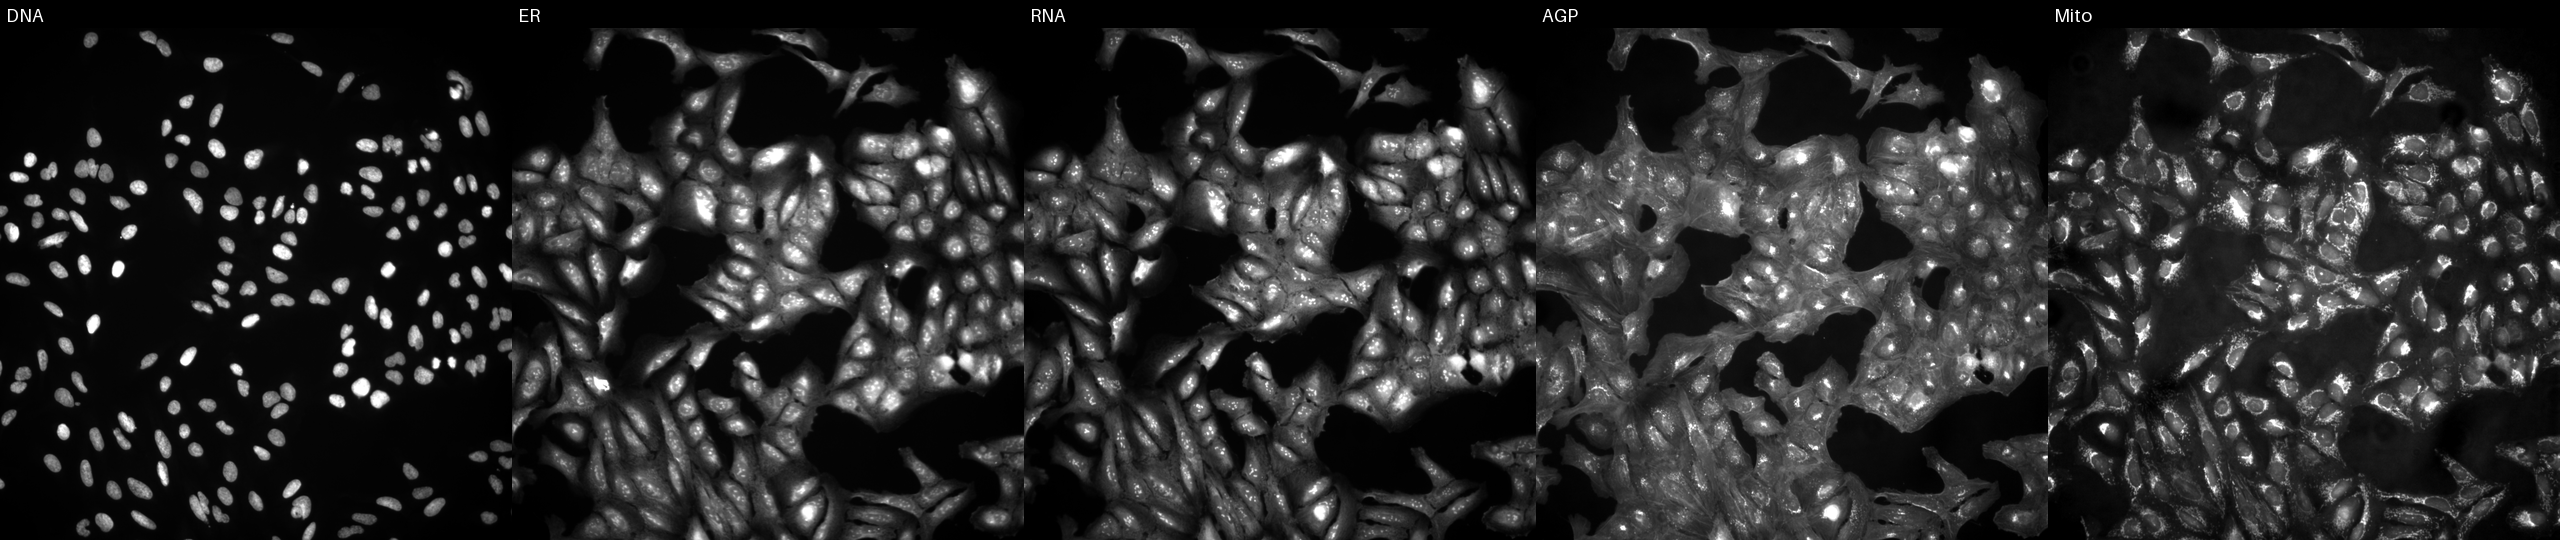
The five panels, left to right, show DNA, ER, RNA, AGP, and Mito. U2OS osteosarcoma cells untreated (empty-well control). Cell Painting assay, JUMP-CP dataset. Source 4, plate BR00123946, well I12.